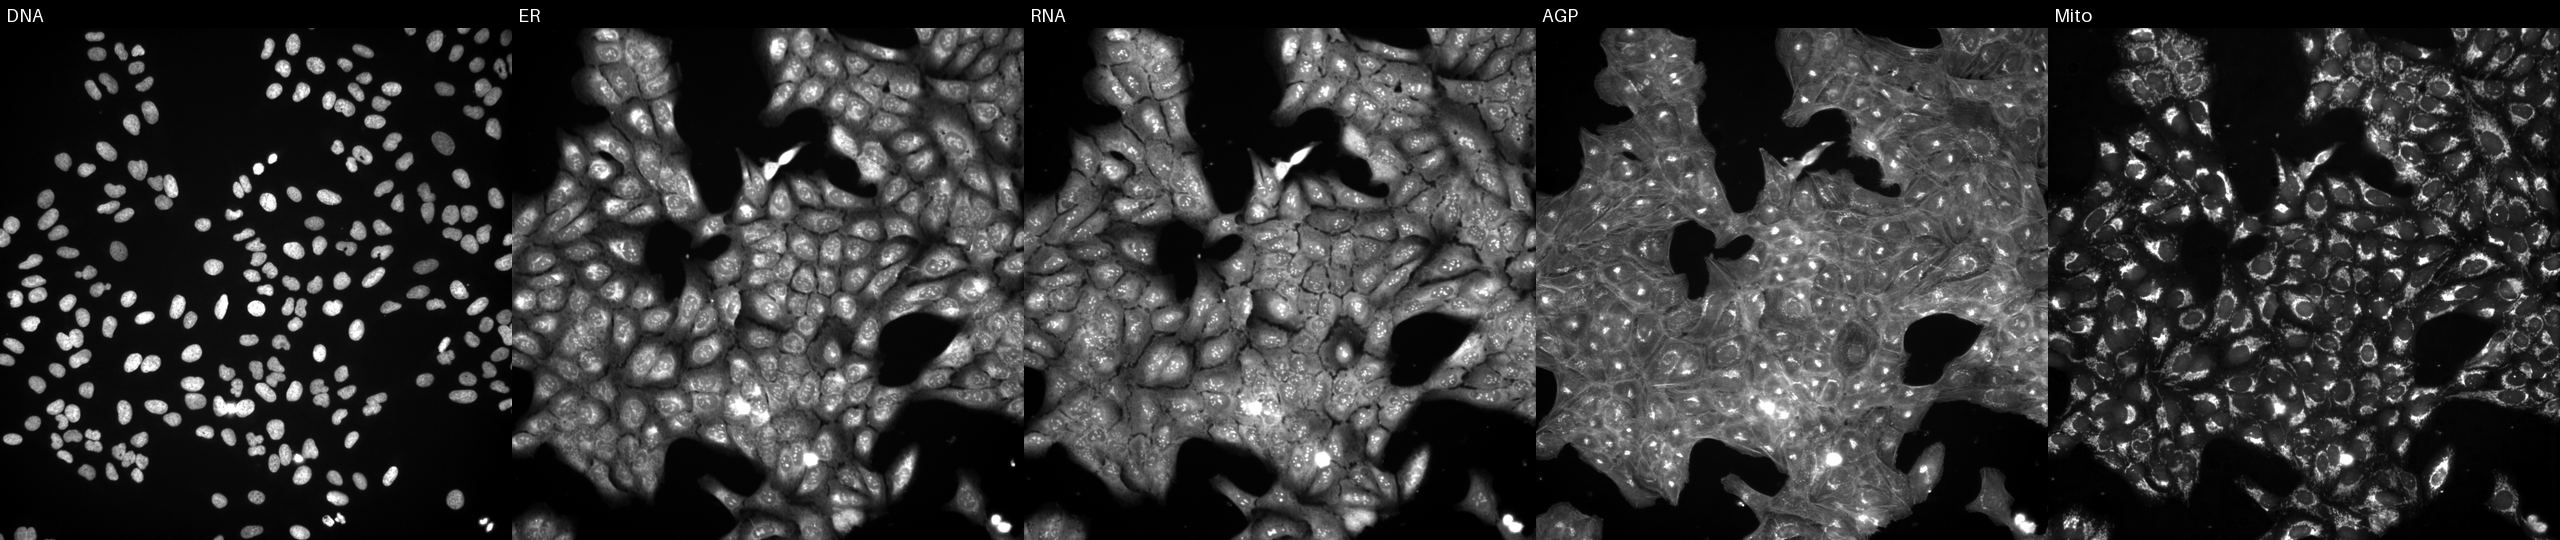
This image strip shows the five Cell Painting channels for a single field of U2OS cells exposed to a small-molecule compound (InChIKey JYQWSOCOMKQZSC-UHFFFAOYSA-N). Channels (left→right): DNA, ER, RNA, AGP, and Mito.